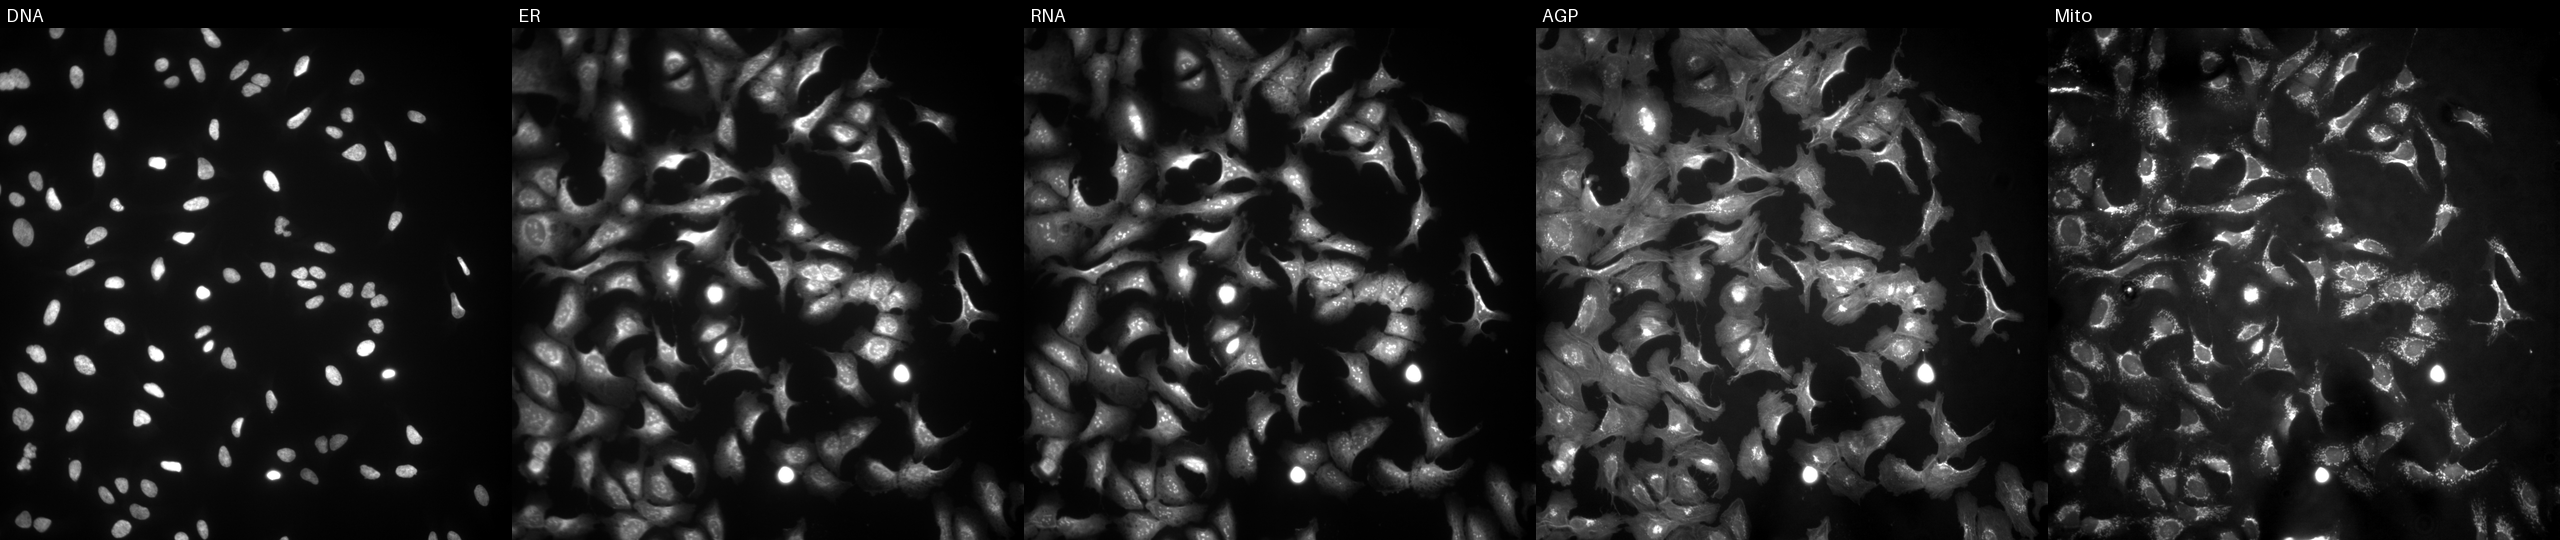
U2OS cells, Cell Painting assay, transduced with an ORF construct for PODN (JUMP id JCP2022_908869). Panels show, left to right, Hoechst 33342, concanavalin A, SYTO 14, phalloidin and WGA, MitoTracker. Each panel is percentile-stretched 16-bit fluorescence.